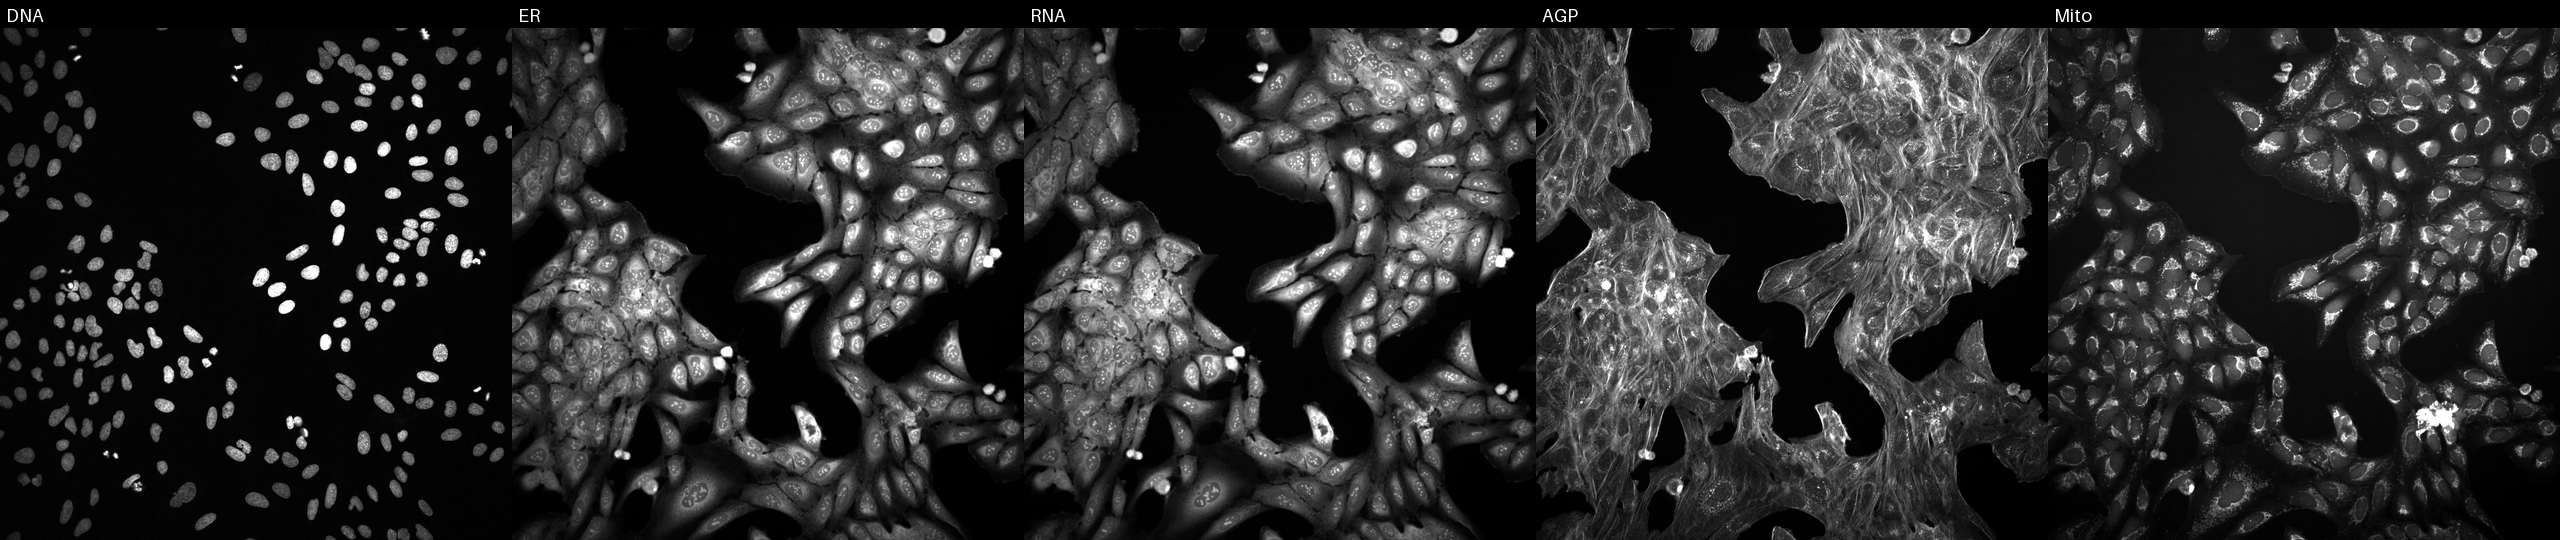
This image strip shows the five Cell Painting channels for a single field of U2OS cells perturbed with a small-molecule compound (InChIKey PMXMIIMHBWHSKN-UHFFFAOYSA-N) (JUMP id JCP2022_069672). Channels (left→right): Hoechst 33342, concanavalin A, SYTO 14, phalloidin and WGA, MitoTracker.